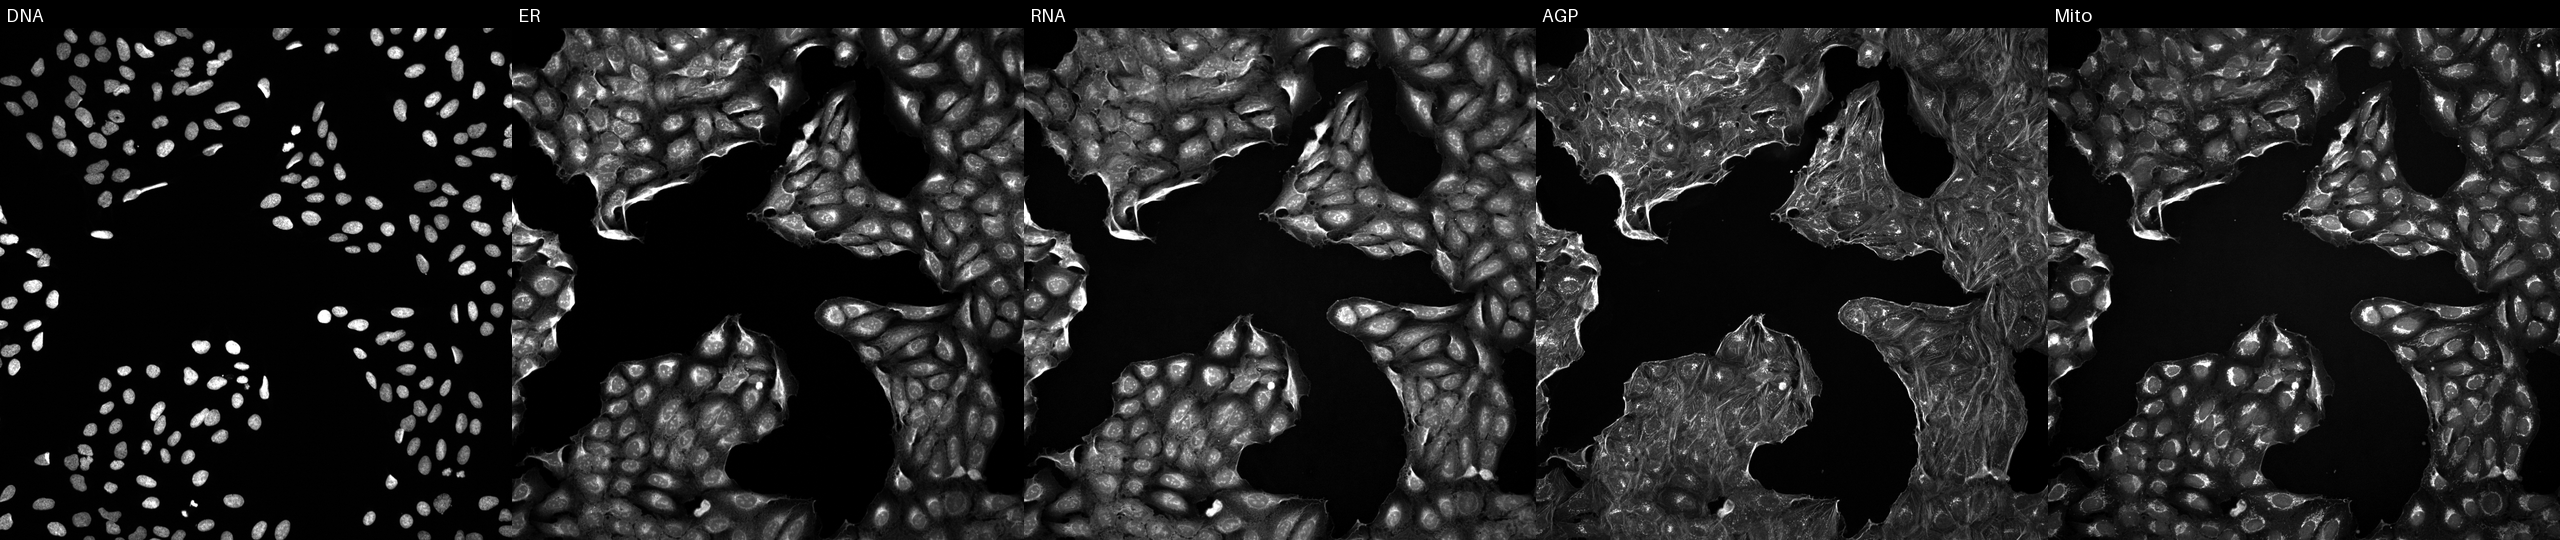
Five-channel Cell Painting image of U2OS cells treated with DMSO vehicle only (negative control). From left to right: Hoechst 33342, concanavalin A, SYTO 14, phalloidin and WGA, MitoTracker.